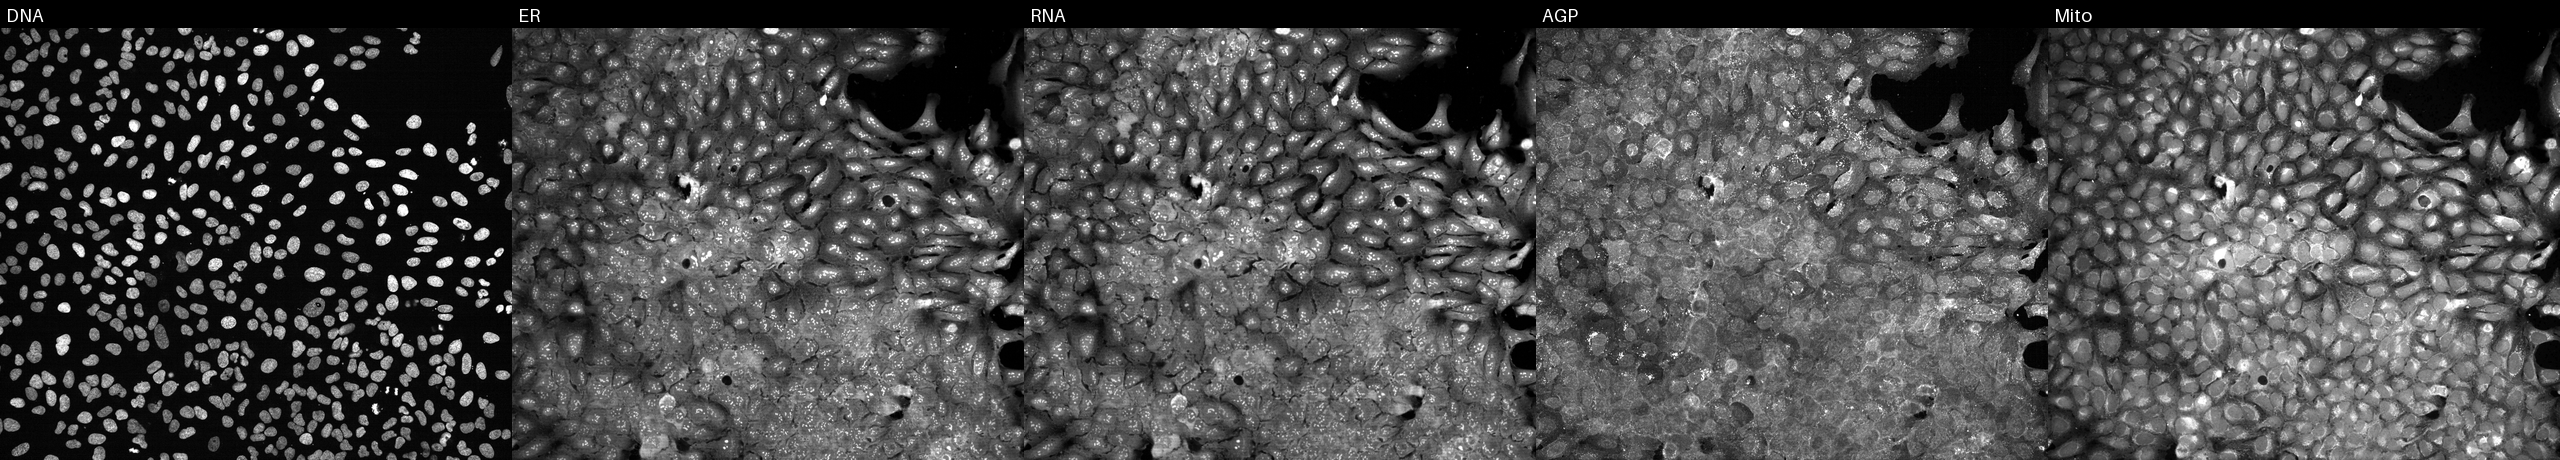
This image strip shows the five Cell Painting channels for a single field of U2OS cells following CRISPR knockout of SLC40A1 (JUMP id JCP2022_806535). Panels show, left to right, DNA, ER, RNA, AGP, and Mito. Source 13, plate CP-CC9-R1-02, well H06.